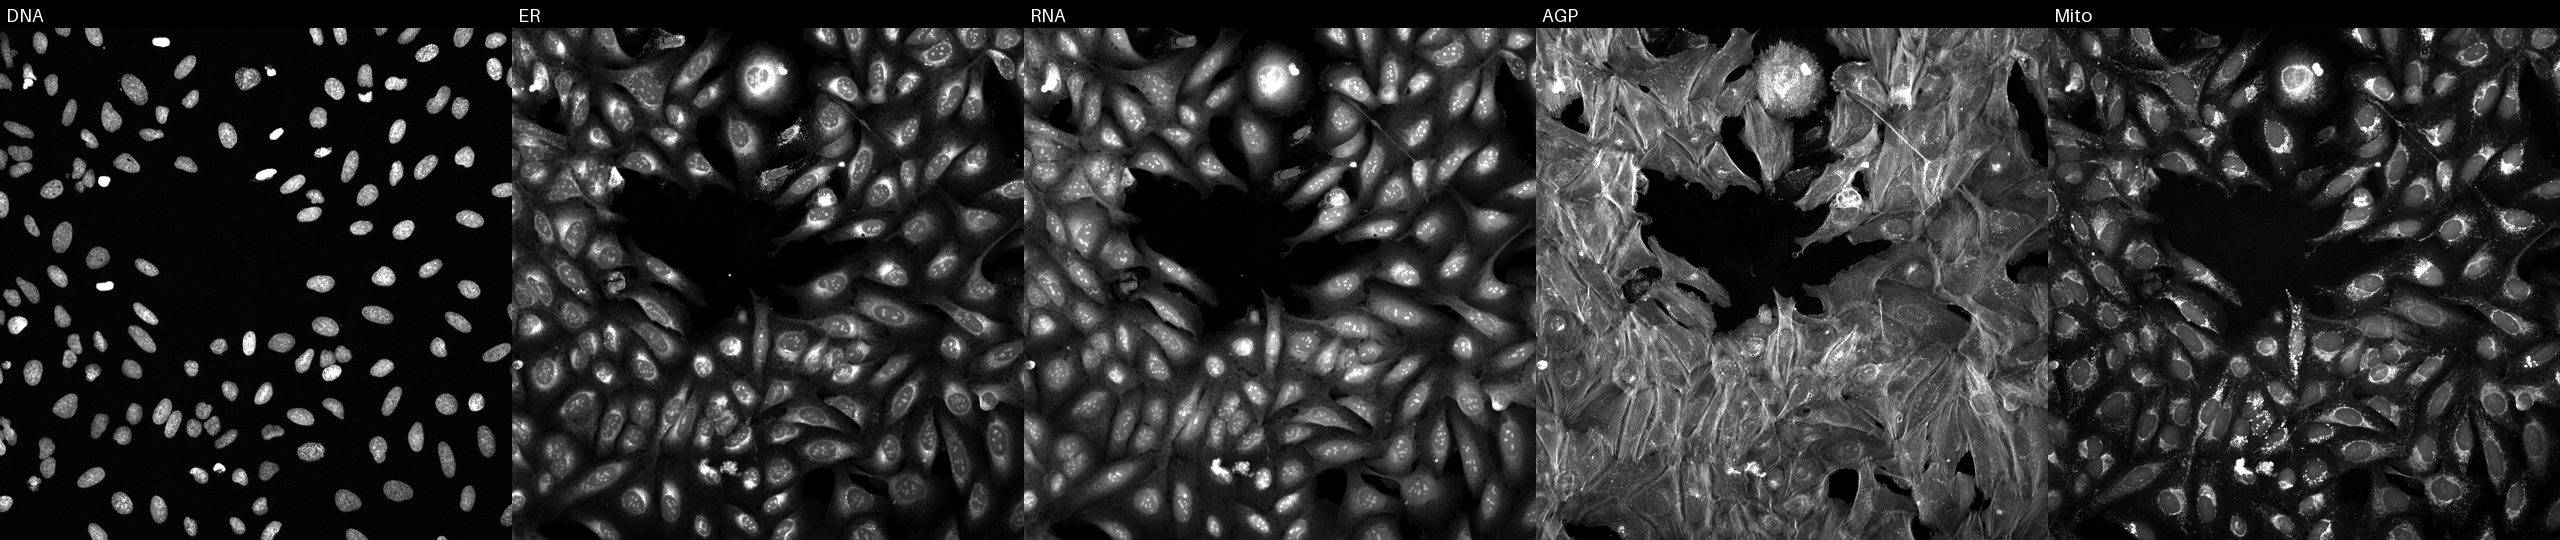
This image strip shows the five Cell Painting channels for a single field of U2OS cells exposed to a small-molecule compound (InChIKey IPSSXIMJJXSJQB-UHFFFAOYSA-N) [SMILES: CCOC(=O)C(Cc1ccccc1)NC(=O)c1cc(Cl)c(OCCN2CCN(C)CC2)c(Cl)c1O]. Channels (left→right): DNA, ER, RNA, AGP, and Mito.